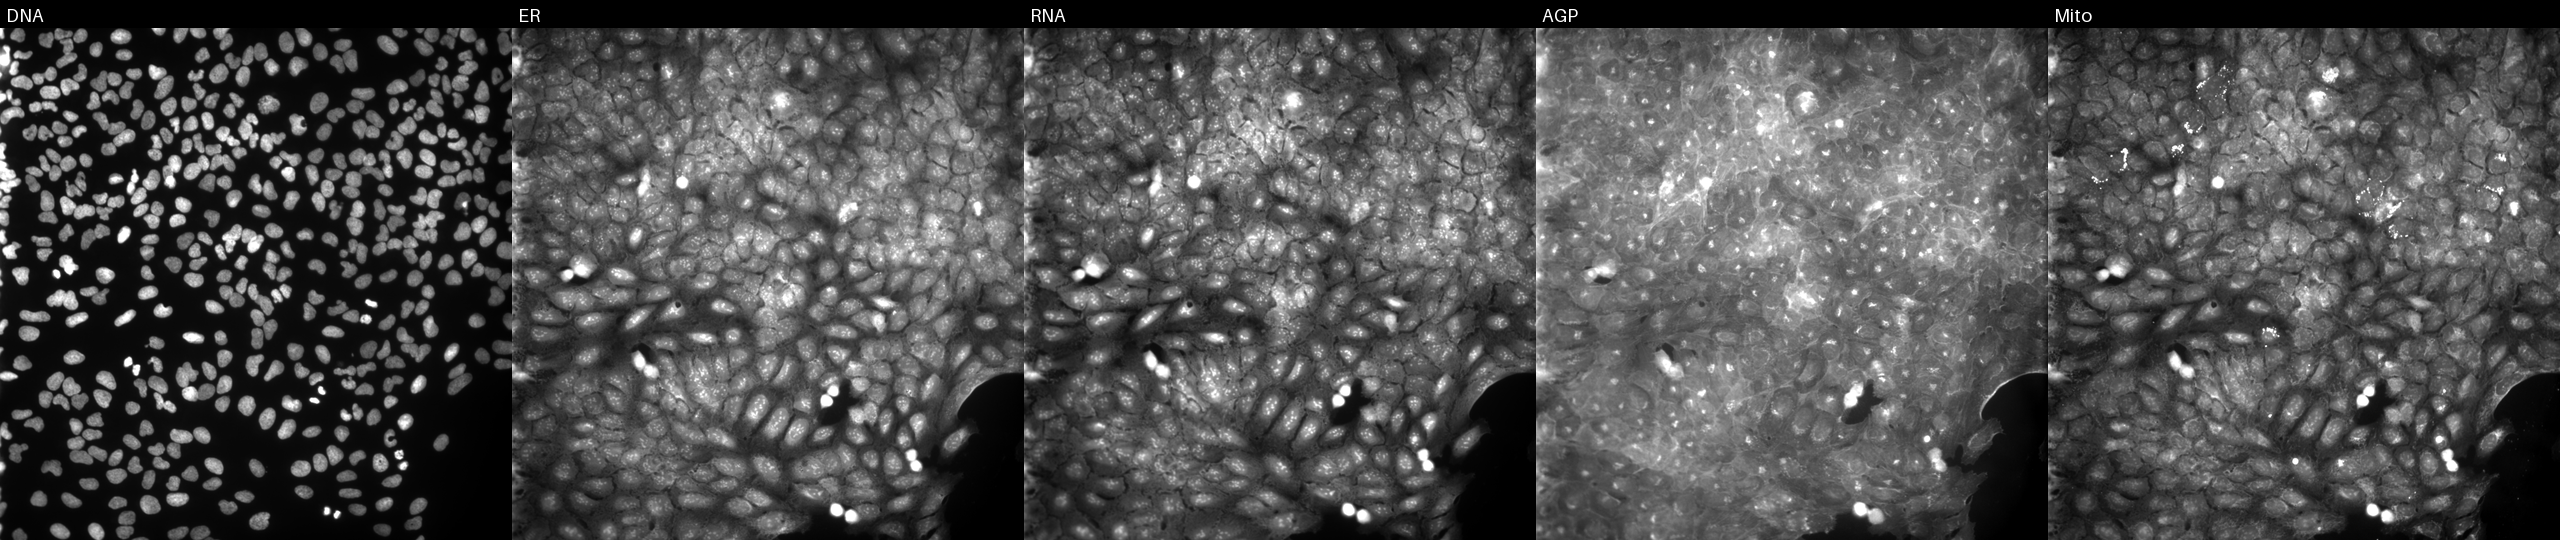
JUMP Cell Painting — COMPOUND plate. U2OS cells treated with a small-molecule compound (InChIKey FJQNFRMXOAWFOI-UHFFFAOYSA-N). Channels (left→right): DNA (nuclei); ER (endoplasmic reticulum); RNA (nucleoli and cytoplasmic RNA); AGP (actin cytoskeleton, Golgi, and plasma membrane); Mito (mitochondria).